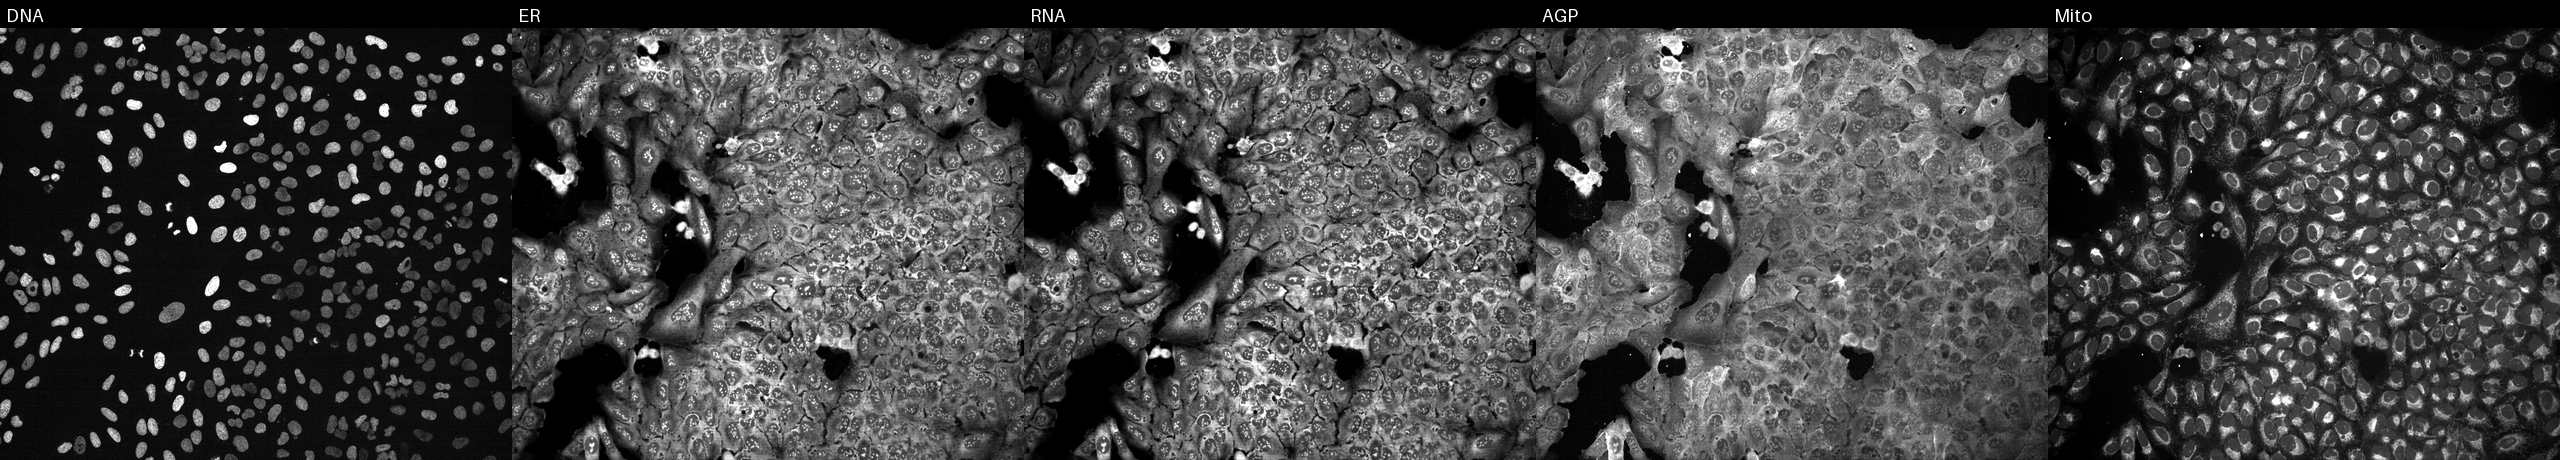
Five-channel Cell Painting image of U2OS cells following CRISPR knockout of LALBA (JUMP id JCP2022_803769). Panels show, left to right, DNA, ER, RNA, AGP, and Mito. Source 13, plate CP-CC9-R3-01, well J15.